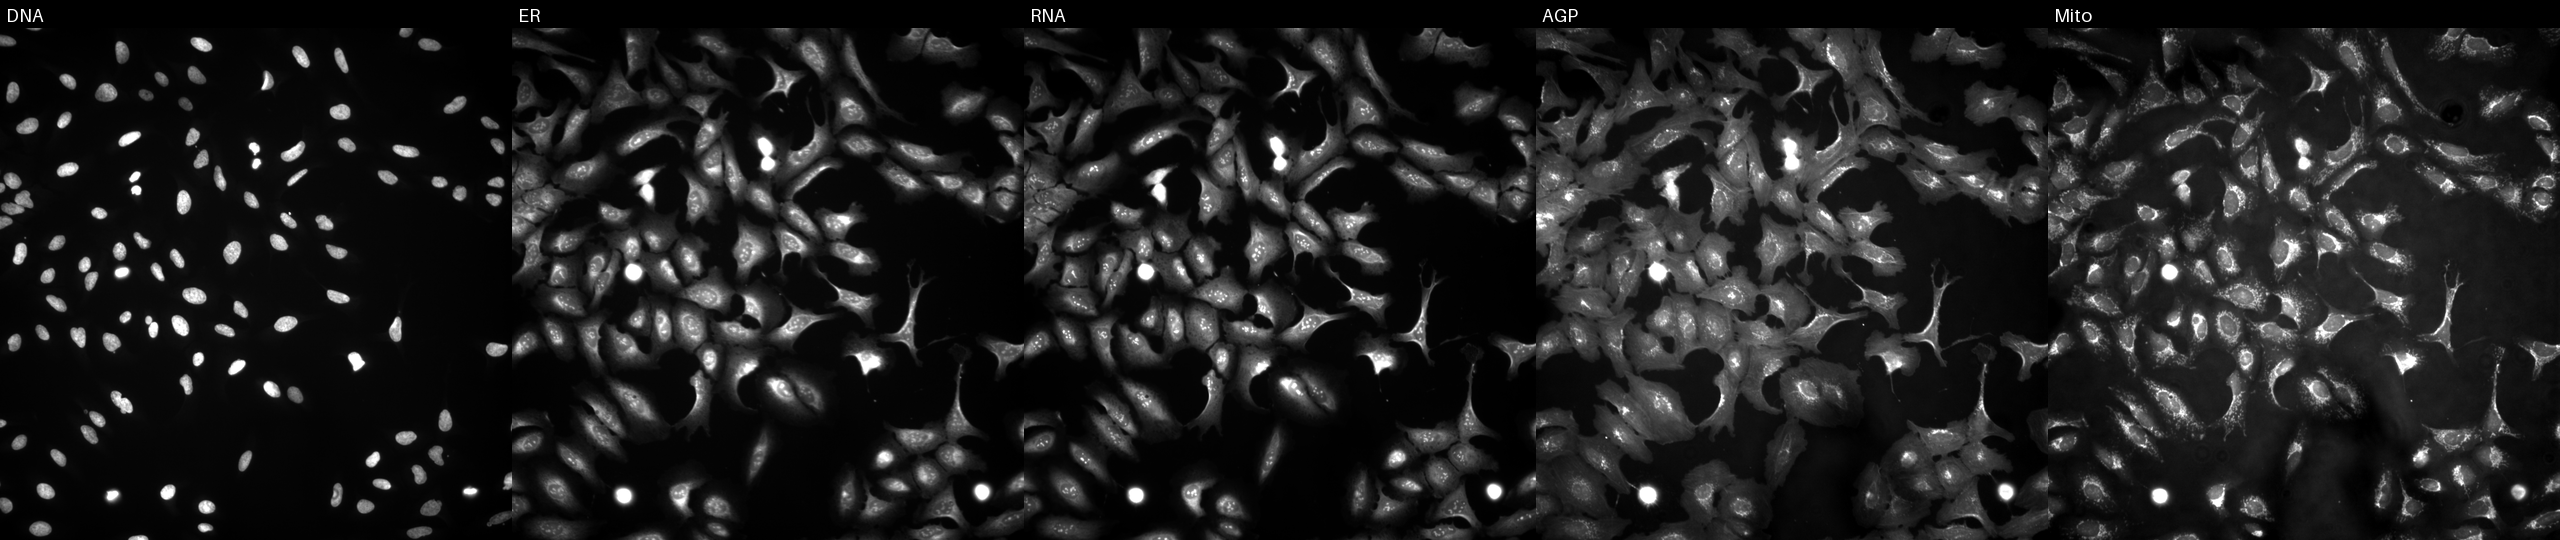
High-content fluorescence microscopy (Cell Painting). Cell line: U2OS. Perturbation: transduced with an ORF construct for MBTPS1. From left to right: DNA, ER, RNA, AGP, and Mito.